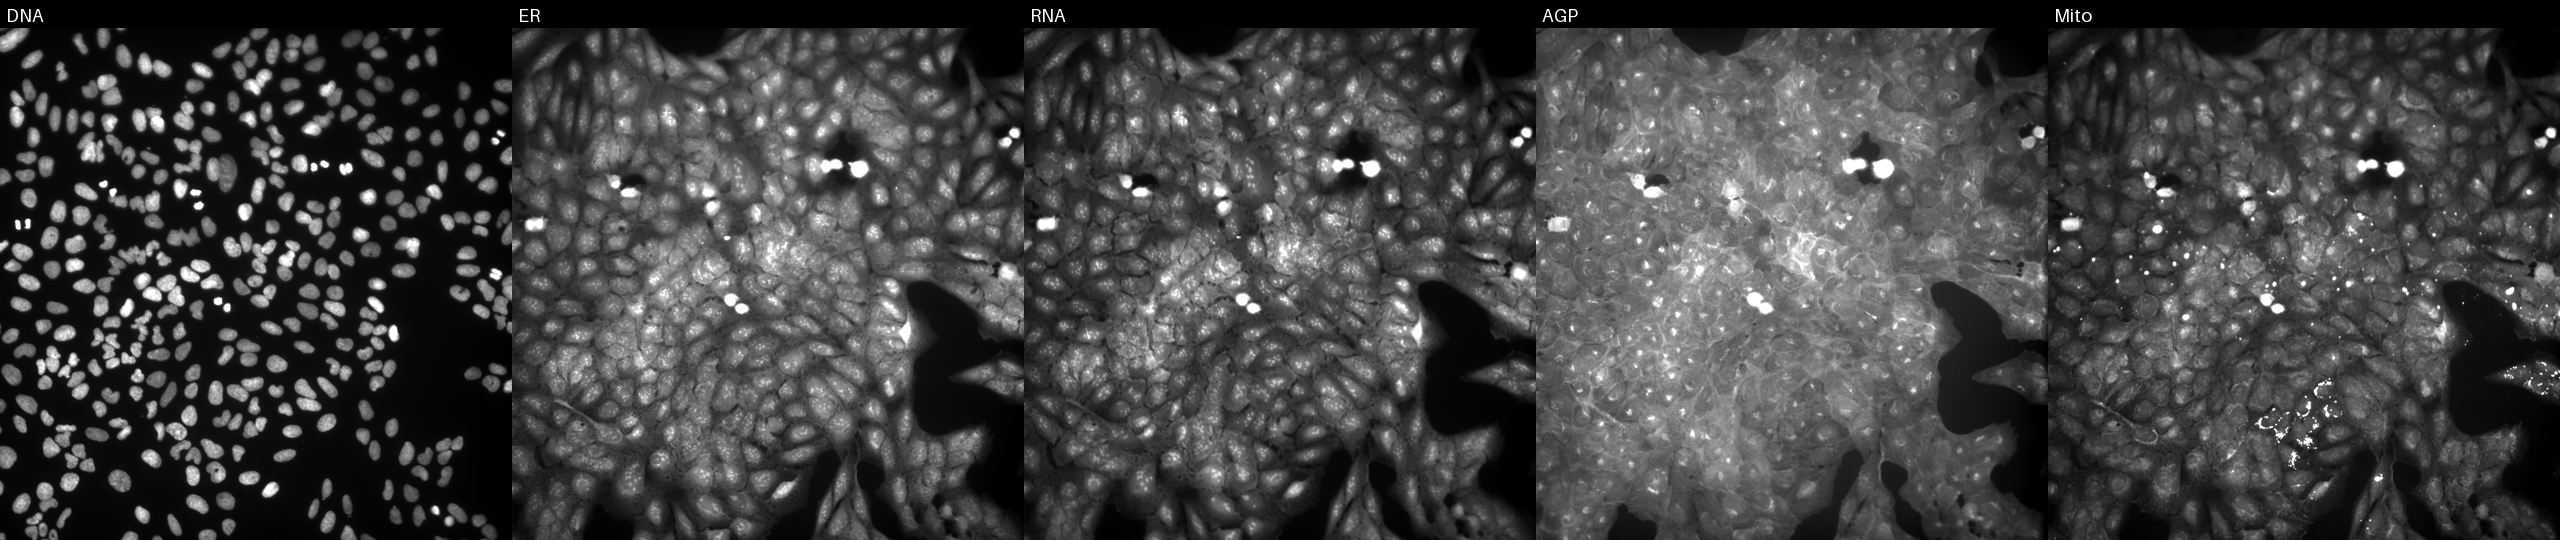
Five-channel Cell Painting image of U2OS cells treated with a small-molecule compound. The five panels, left to right, show DNA (nuclei); ER (endoplasmic reticulum); RNA (nucleoli and cytoplasmic RNA); AGP (actin cytoskeleton, Golgi, and plasma membrane); Mito (mitochondria).